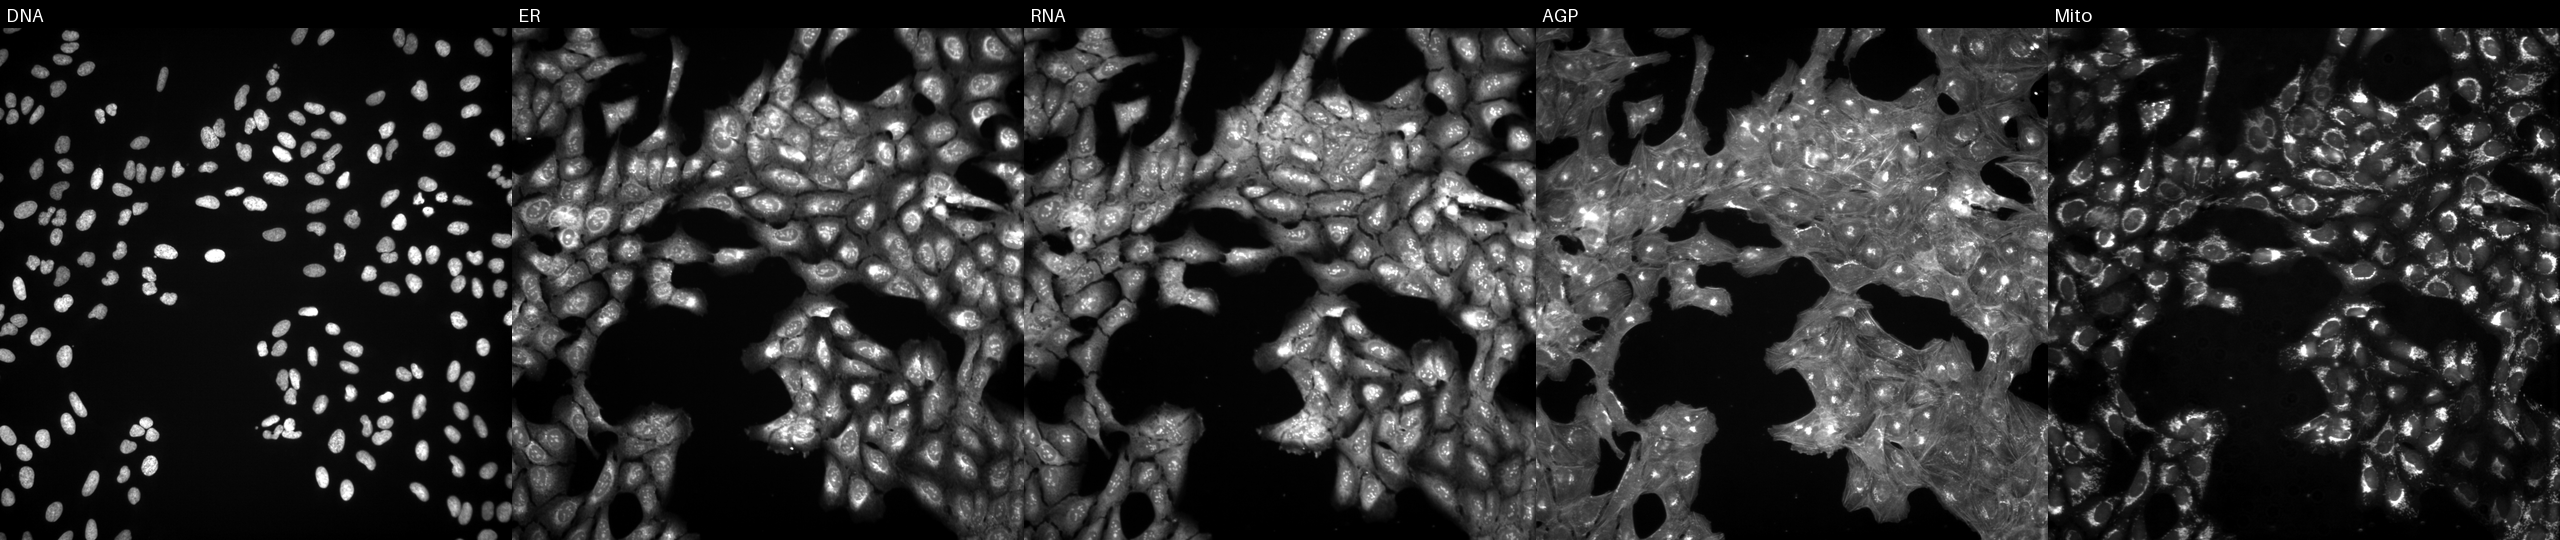
This image strip shows the five Cell Painting channels for a single field of U2OS cells treated with a small-molecule compound (InChIKey JYLNVJYYQQXNEK-UHFFFAOYSA-N). Panels show, left to right, DNA (nuclei); ER (endoplasmic reticulum); RNA (nucleoli and cytoplasmic RNA); AGP (actin cytoskeleton, Golgi, and plasma membrane); Mito (mitochondria).